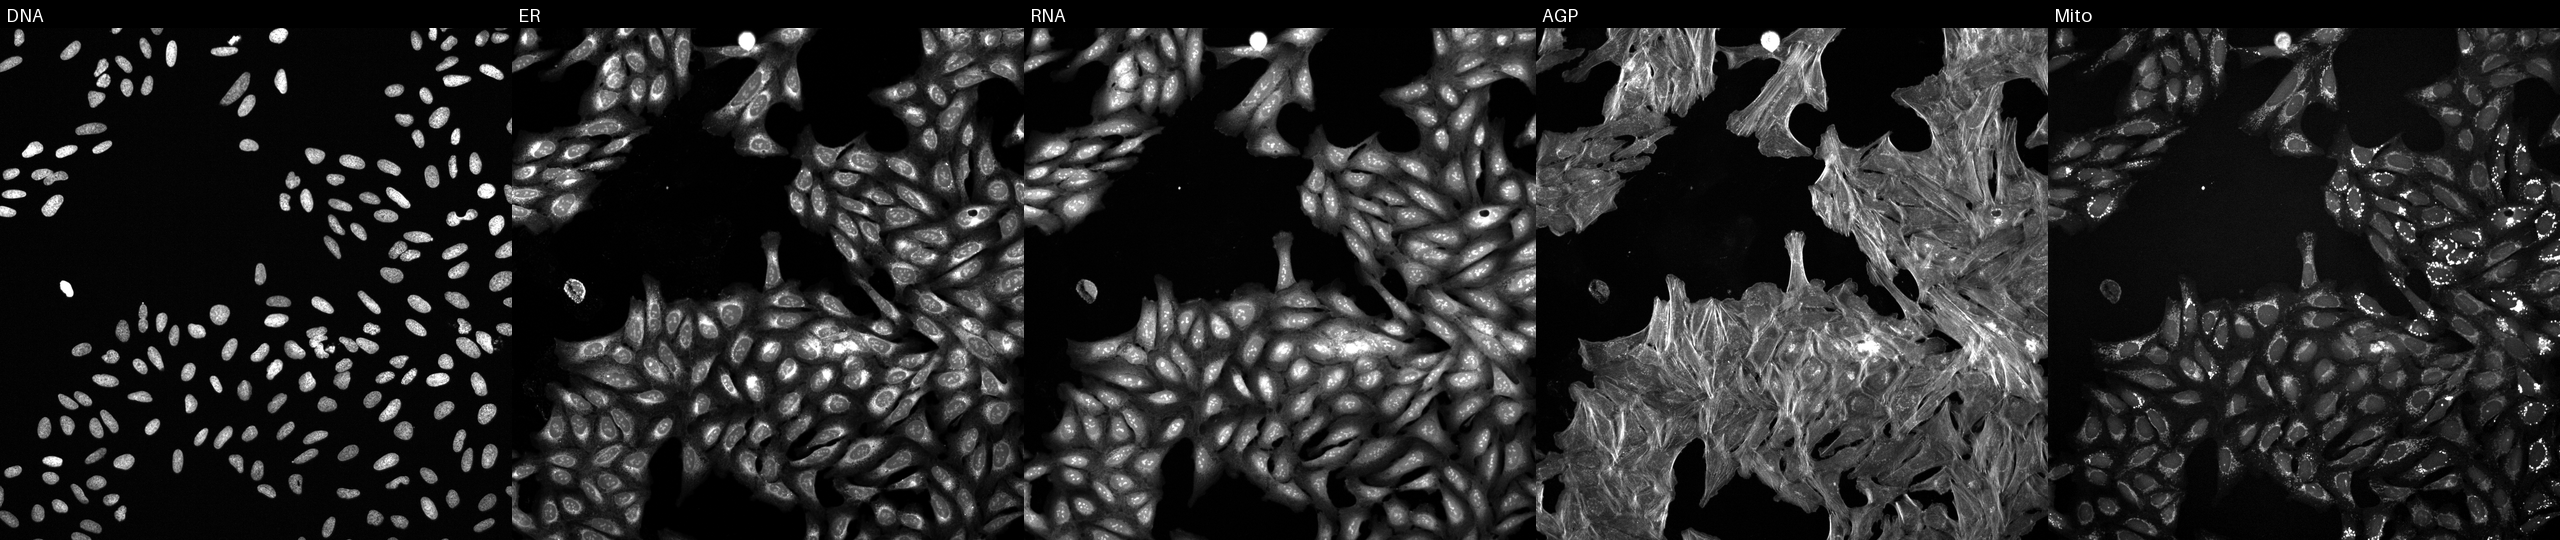
This image strip shows the five Cell Painting channels for a single field of U2OS cells treated with a small-molecule compound (InChIKey XFILPEOLDIKJHX-UHFFFAOYSA-N) [SMILES: CNC(=O)C(Cc1ccccc1)NC(=O)C(CC(C)C)C(CSc1cccs1)C(O)=NO]. Channels (left→right): Hoechst 33342, concanavalin A, SYTO 14, phalloidin and WGA, MitoTracker.